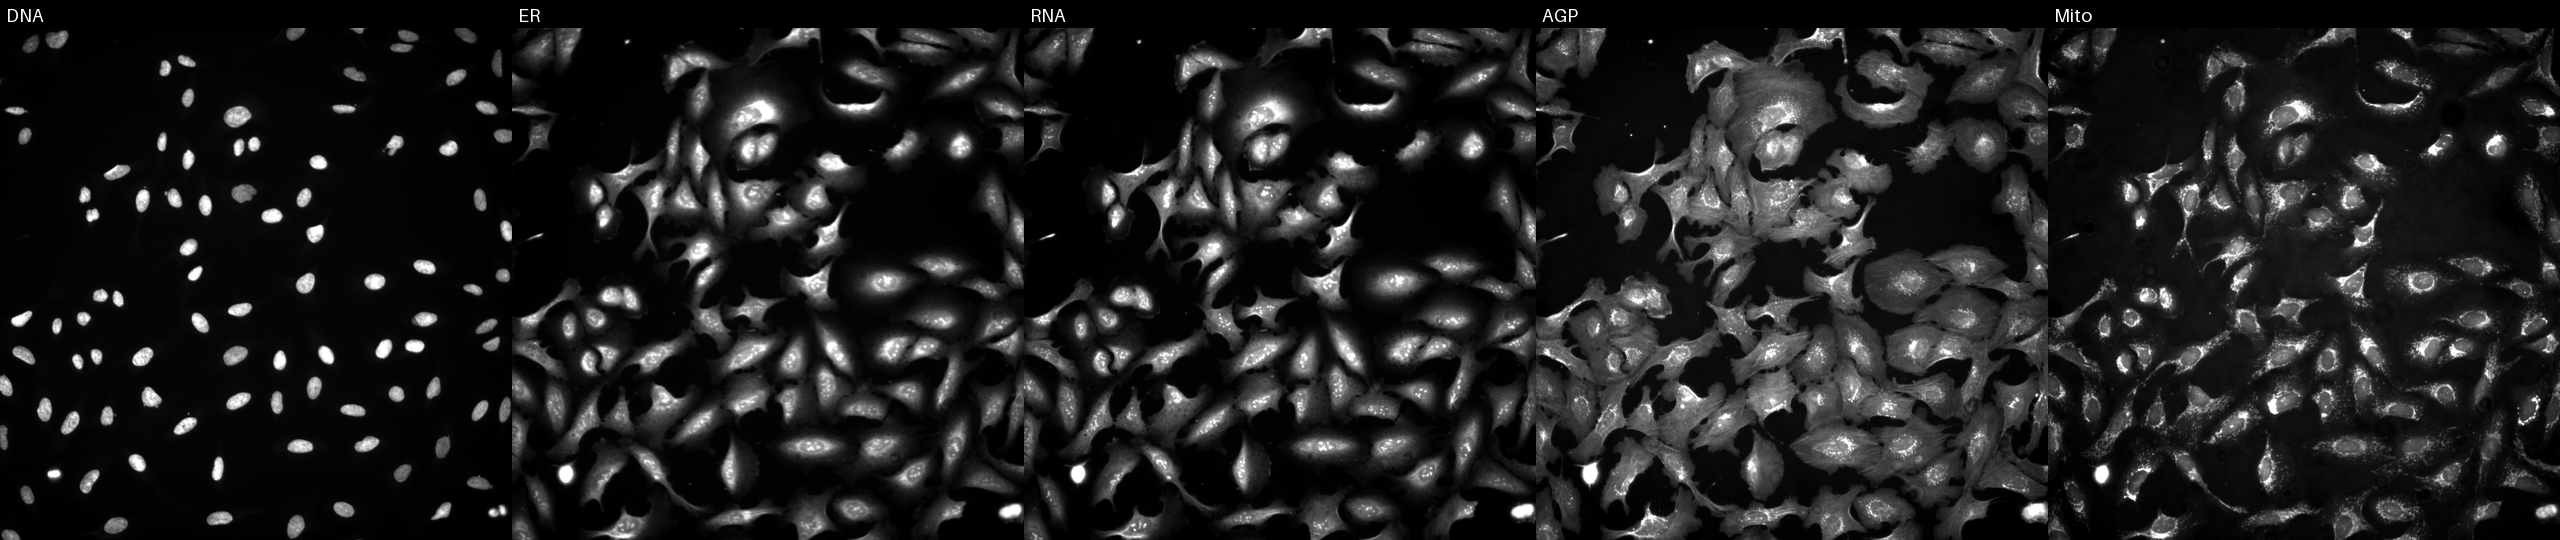
Five-channel Cell Painting image of U2OS cells transduced with an ORF construct for NTPCR (JUMP id JCP2022_914204). The five panels, left to right, show Hoechst 33342, concanavalin A, SYTO 14, phalloidin and WGA, MitoTracker. Source 4, plate BR00123945, well O01.